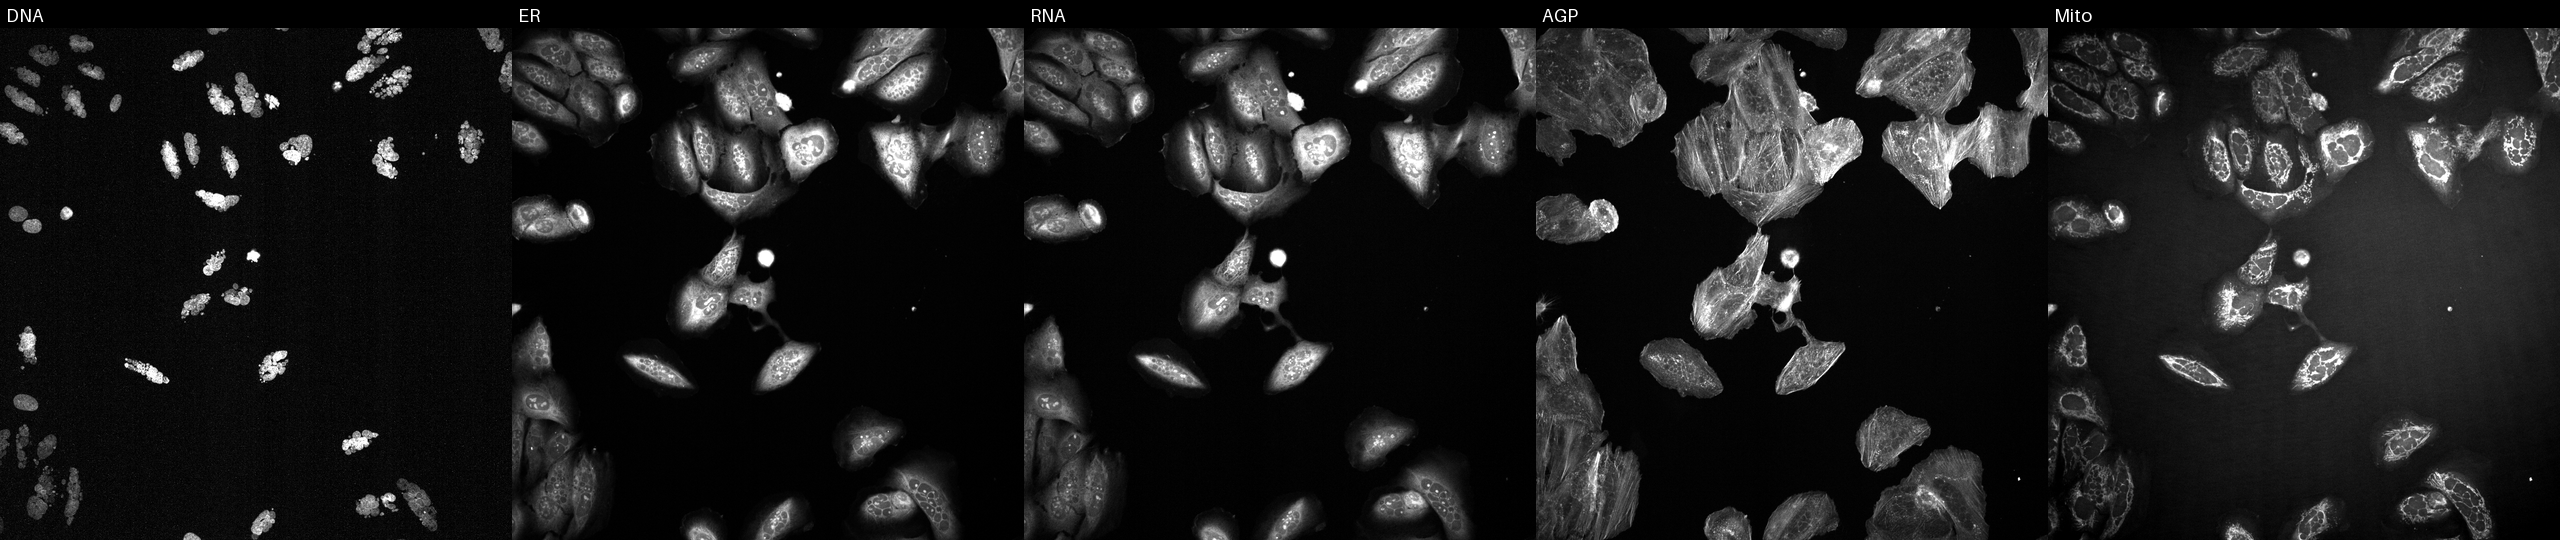
Five-channel Cell Painting image of U2OS cells perturbed with a small-molecule compound (InChIKey QXRSDHAAWVKZLJ-UHFFFAOYSA-N) [SMILES: CC(=Cc1csc(C)n1)C1CC2OC2(C)CCCC(C)C(O)C(C)C(=O)C(C)(C)C(O)CC(=O)O1] (JUMP id JCP2022_076573). Panels show, left to right, DNA (nuclei); ER (endoplasmic reticulum); RNA (nucleoli and cytoplasmic RNA); AGP (actin cytoskeleton, Golgi, and plasma membrane); Mito (mitochondria).